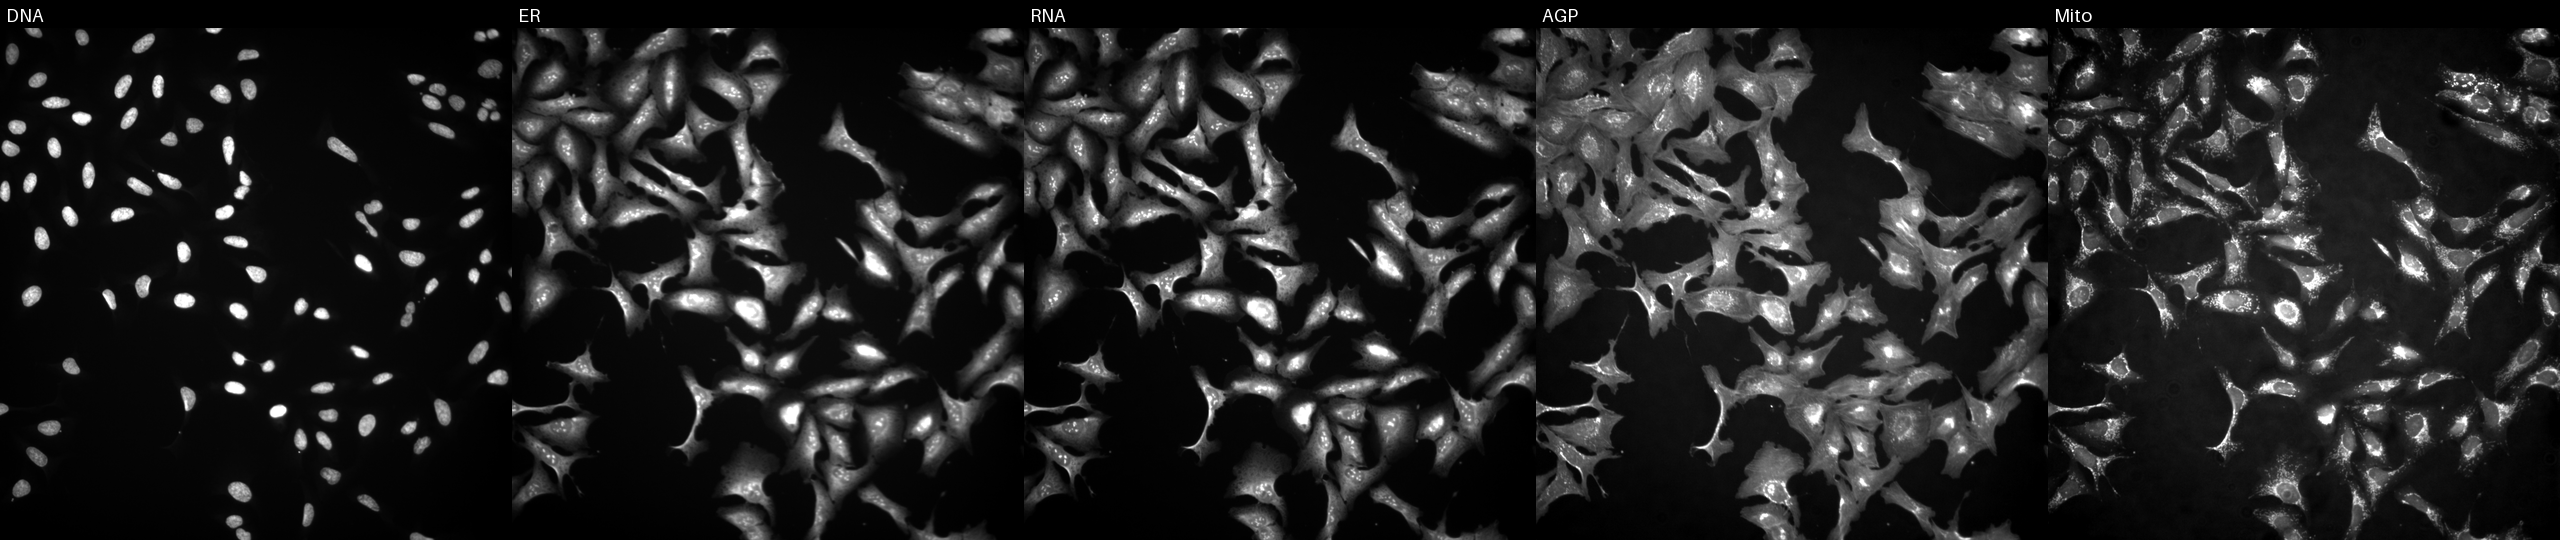
U2OS cells, Cell Painting assay, overexpressing ARID3A via ORF transduction. The five panels, left to right, show DNA (nuclei); ER (endoplasmic reticulum); RNA (nucleoli and cytoplasmic RNA); AGP (actin cytoskeleton, Golgi, and plasma membrane); Mito (mitochondria). Each panel is percentile-stretched 16-bit fluorescence. Source 4, plate BR00117035, well N17.